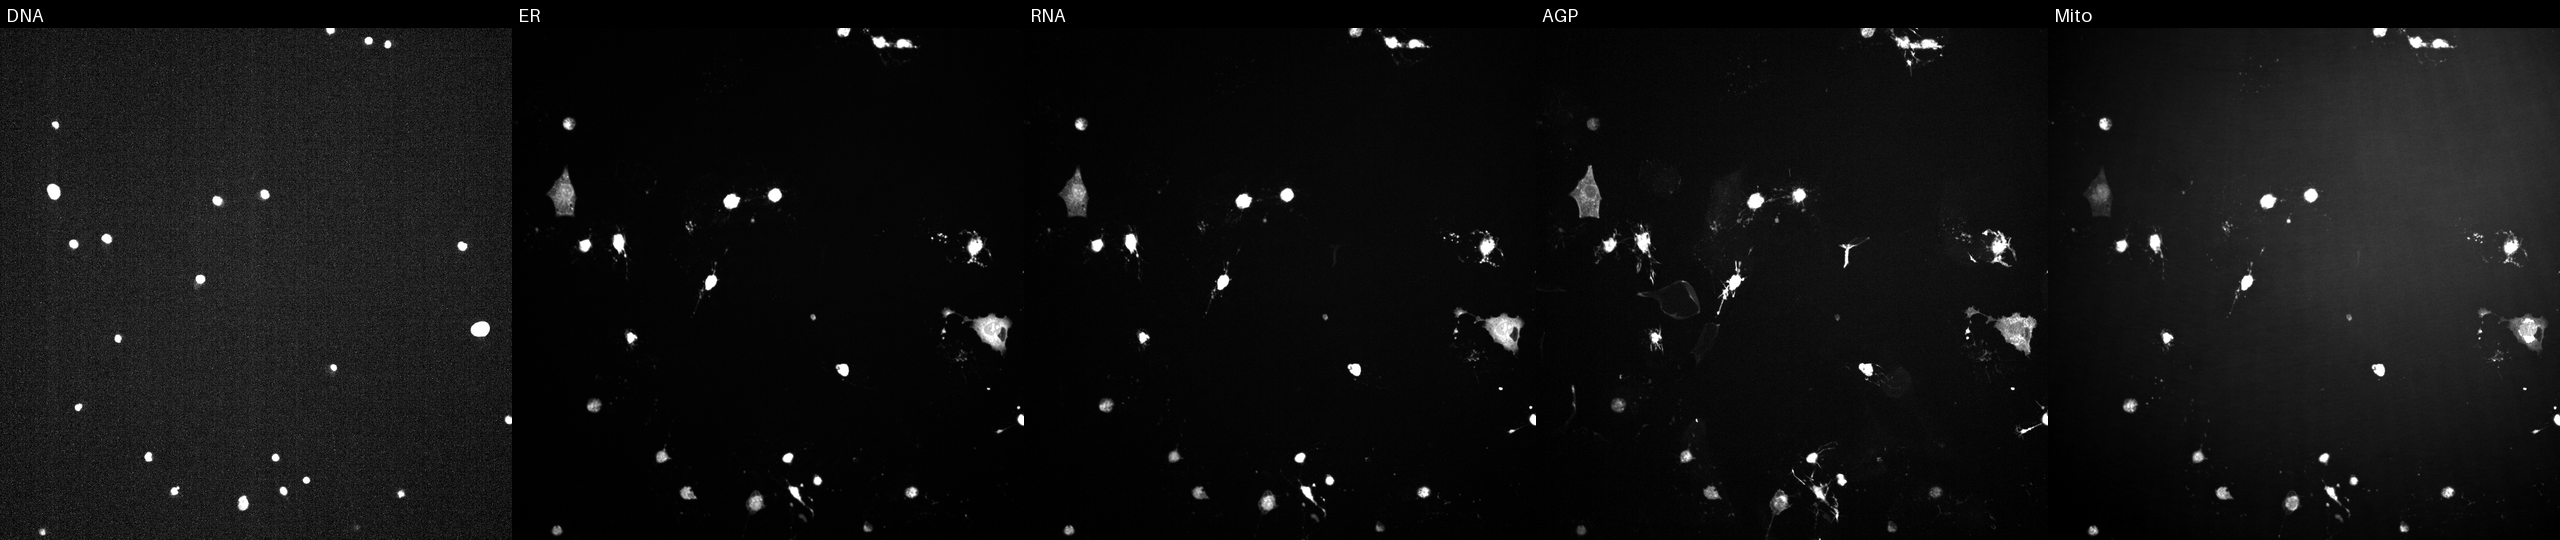
JUMP Cell Painting — TARGET2 plate. U2OS cells perturbed with a small-molecule compound (InChIKey UTBOEBCWXGDOGI-UHFFFAOYSA-N). Panels show, left to right, DNA, ER, RNA, AGP, and Mito.